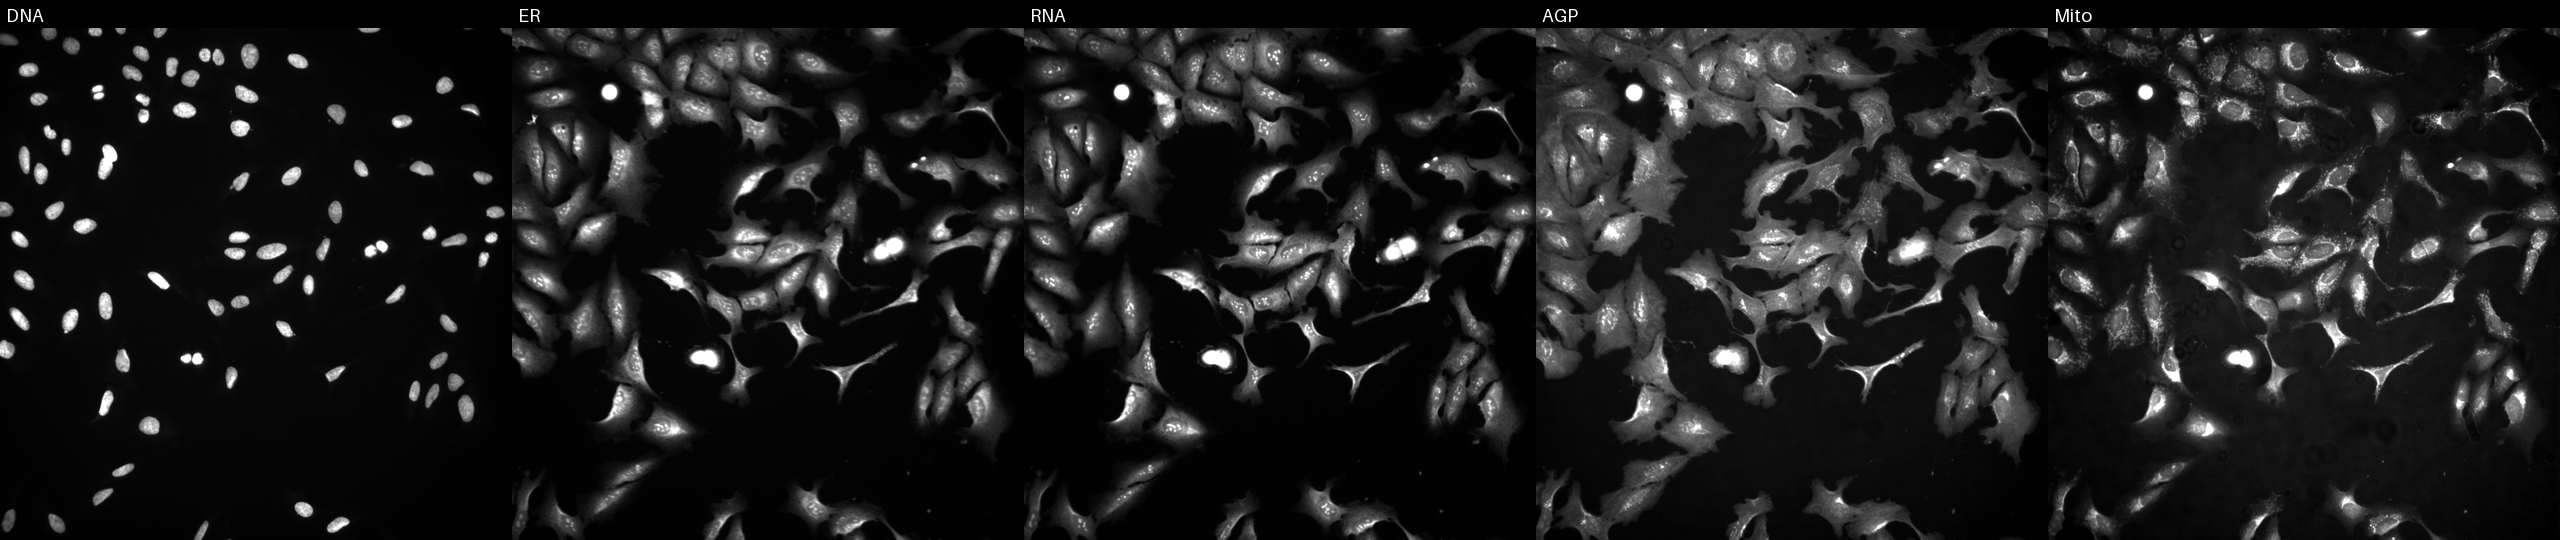
Five-channel Cell Painting image of U2OS cells overexpressing DMAC1 via ORF transduction. Panels show, left to right, DNA (nuclei); ER (endoplasmic reticulum); RNA (nucleoli and cytoplasmic RNA); AGP (actin cytoskeleton, Golgi, and plasma membrane); Mito (mitochondria).